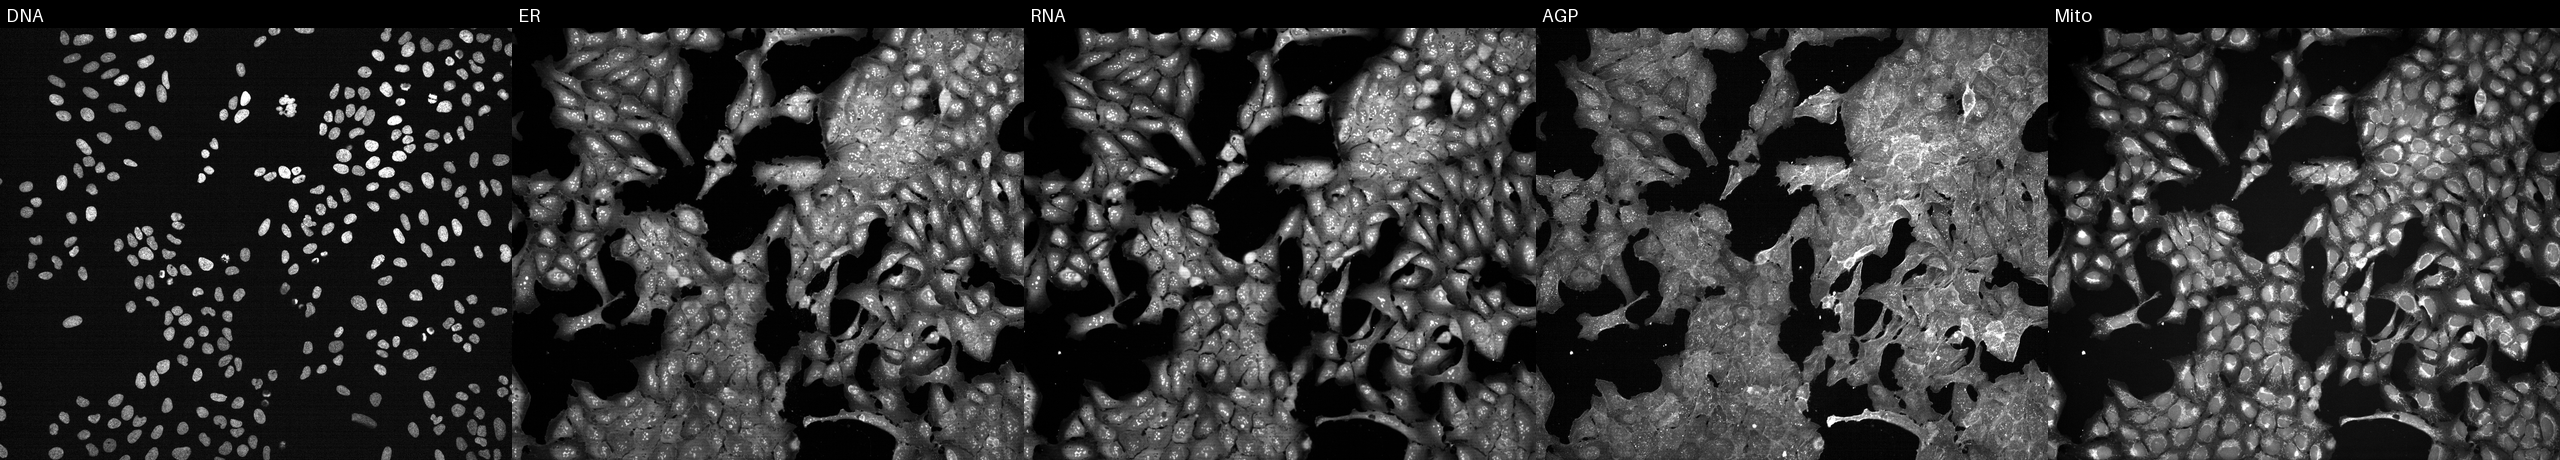
JUMP Cell Painting — TARGET2 plate. U2OS cells exposed to DMSO alone as a negative control. Panels show, left to right, DNA, ER, RNA, AGP, and Mito.